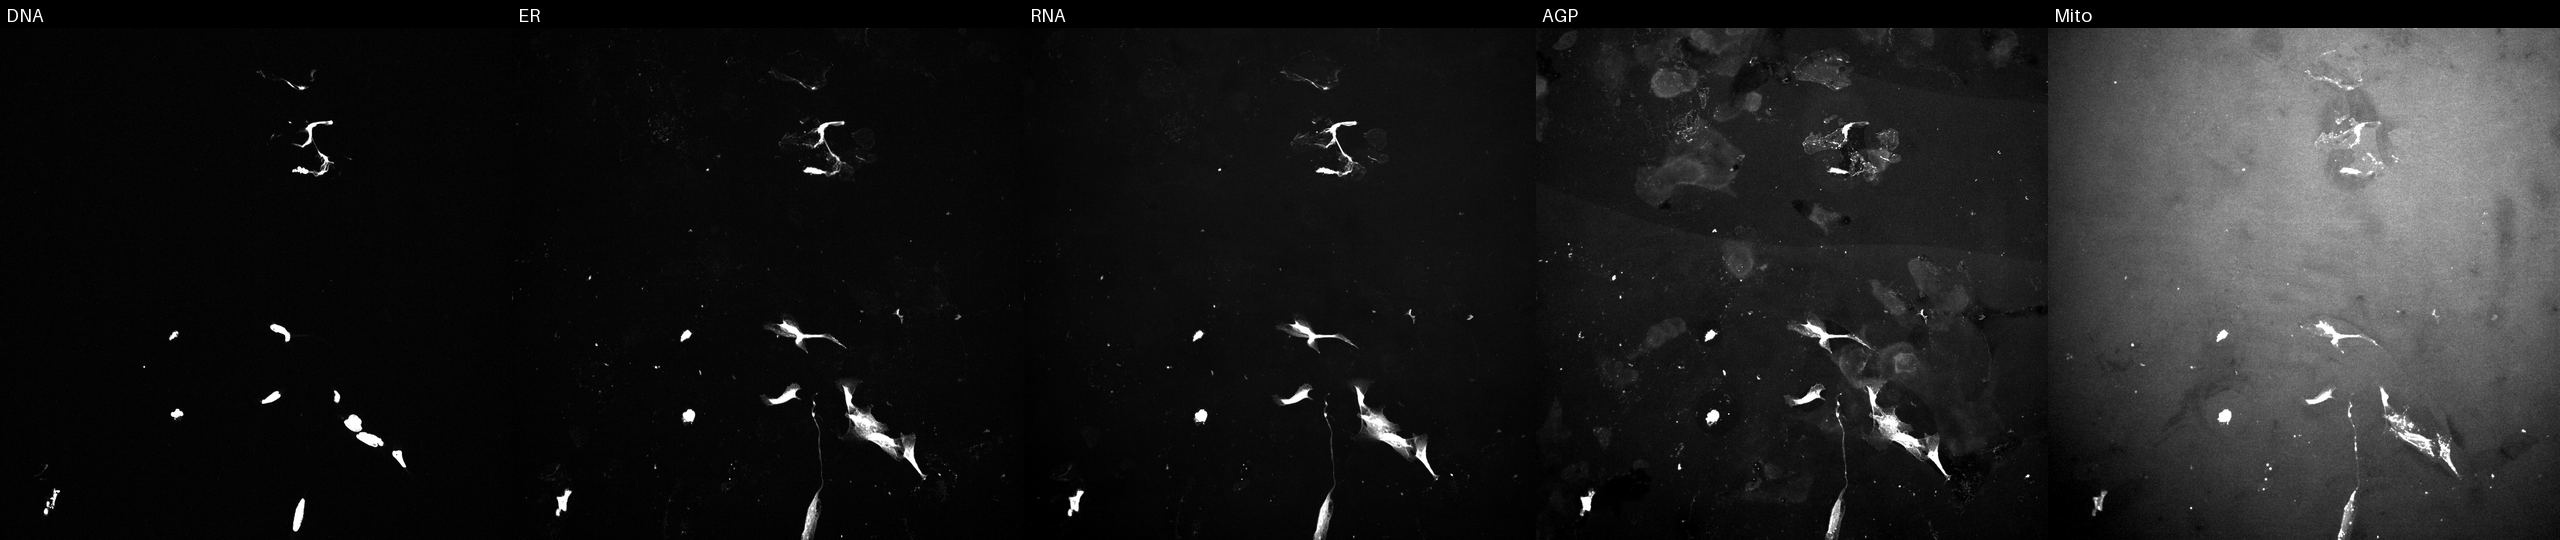
U2OS cells, Cell Painting assay, perturbed with a small-molecule compound (InChIKey HYFHYPWGAURHIV-UHFFFAOYSA-N) (JUMP id JCP2022_033400). From left to right: DNA, ER, RNA, AGP, and Mito. Each panel is percentile-stretched 16-bit fluorescence.